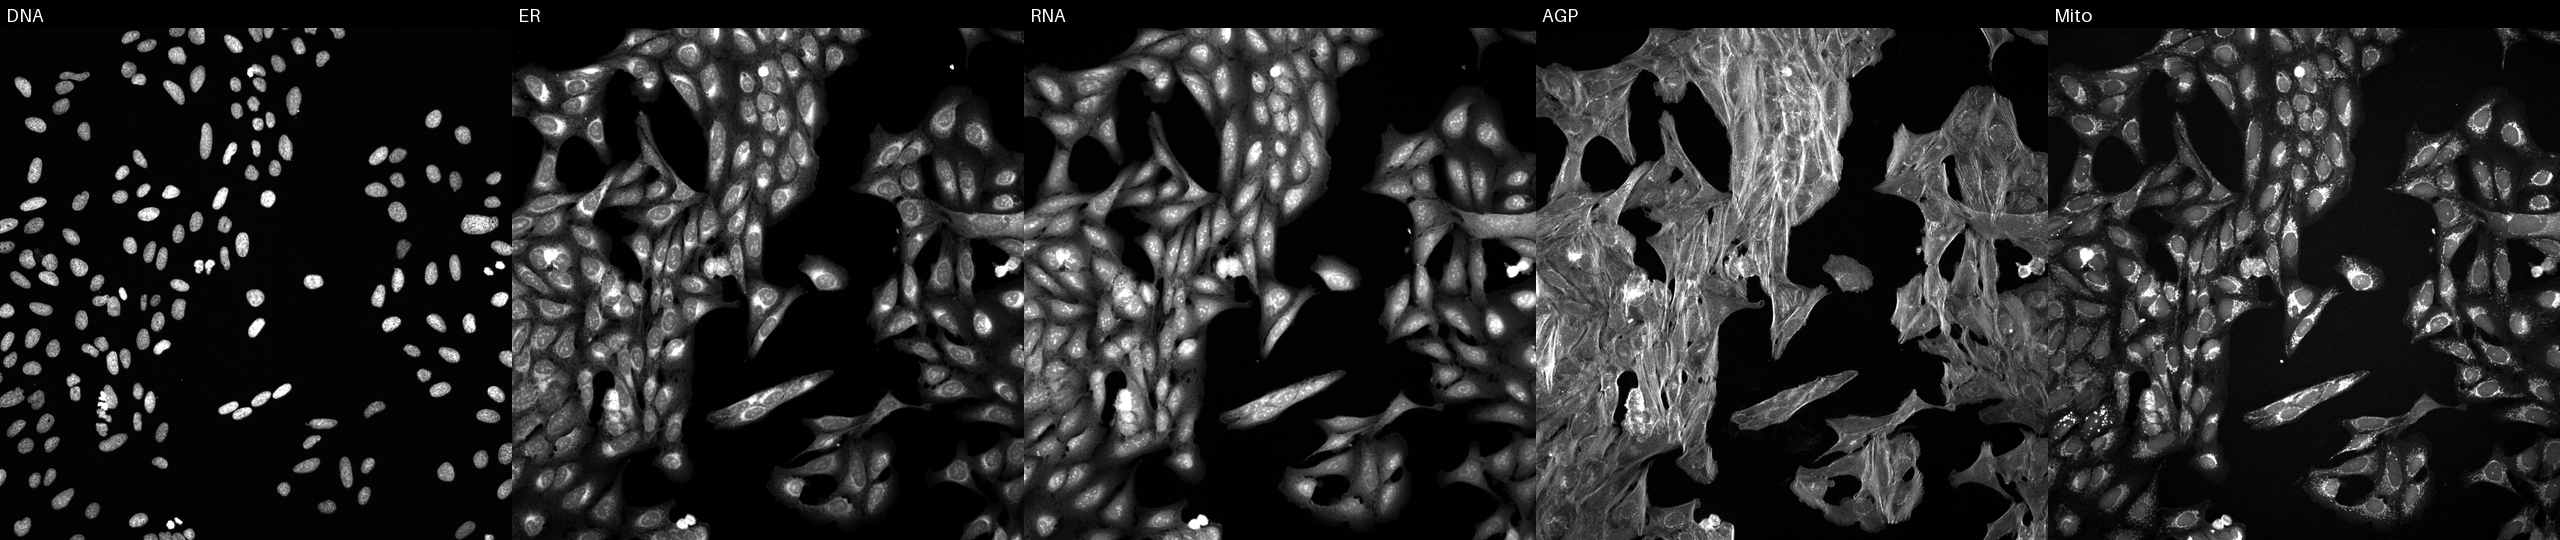
U2OS cells, Cell Painting assay, exposed to a small-molecule compound (InChIKey CUIHSIWYWATEQL-UHFFFAOYSA-N) [SMILES: Cc1ccc(N=c2nc(N(C)c3ccc4c(C)n(C)nc4c3)cc[nH]2)cc1S(N)(=O)=O]. The five panels, left to right, show Hoechst 33342, concanavalin A, SYTO 14, phalloidin and WGA, MitoTracker. Each panel is percentile-stretched 16-bit fluorescence. Source 6, plate 110000293093, well I17.